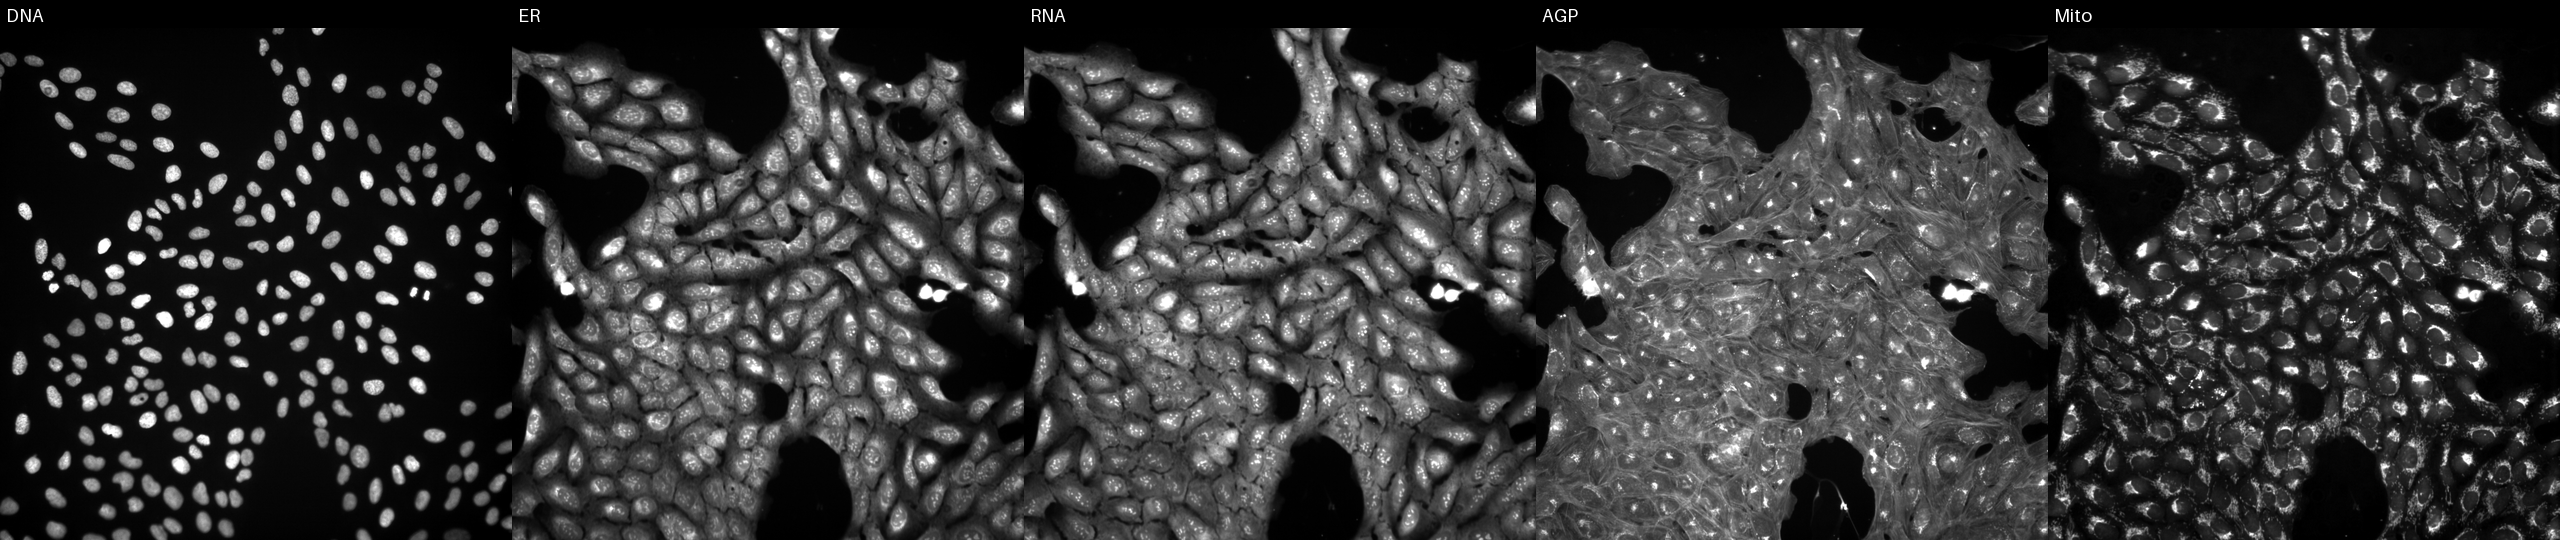
U2OS cells, Cell Painting assay, perturbed with a small-molecule compound (InChIKey QXQHDEHOKNWVNF-UHFFFAOYSA-N). From left to right: DNA, ER, RNA, AGP, and Mito. Each panel is percentile-stretched 16-bit fluorescence. Source 3, plate BR5867a3, well P13.